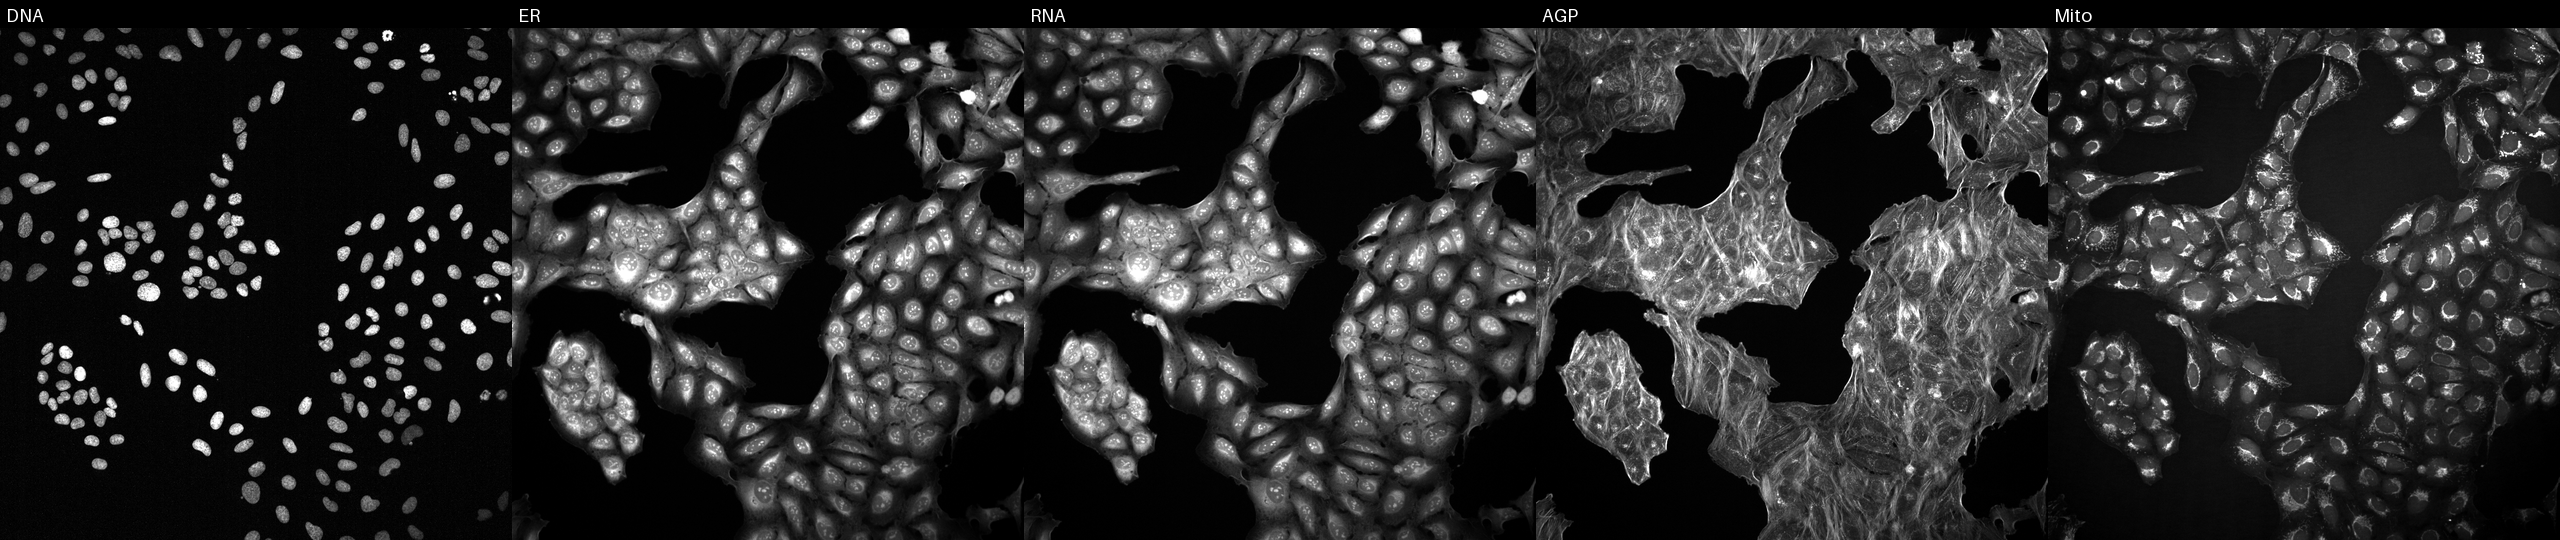
Channels (left→right): DNA (nuclei); ER (endoplasmic reticulum); RNA (nucleoli and cytoplasmic RNA); AGP (actin cytoskeleton, Golgi, and plasma membrane); Mito (mitochondria). U2OS osteosarcoma cells perturbed with a small-molecule compound (InChIKey UPPYPMPKLLBYOE-UHFFFAOYSA-N) [SMILES: O=c1[nH]ncc(=NCCO)[nH]1]. Cell Painting assay, JUMP-CP dataset.